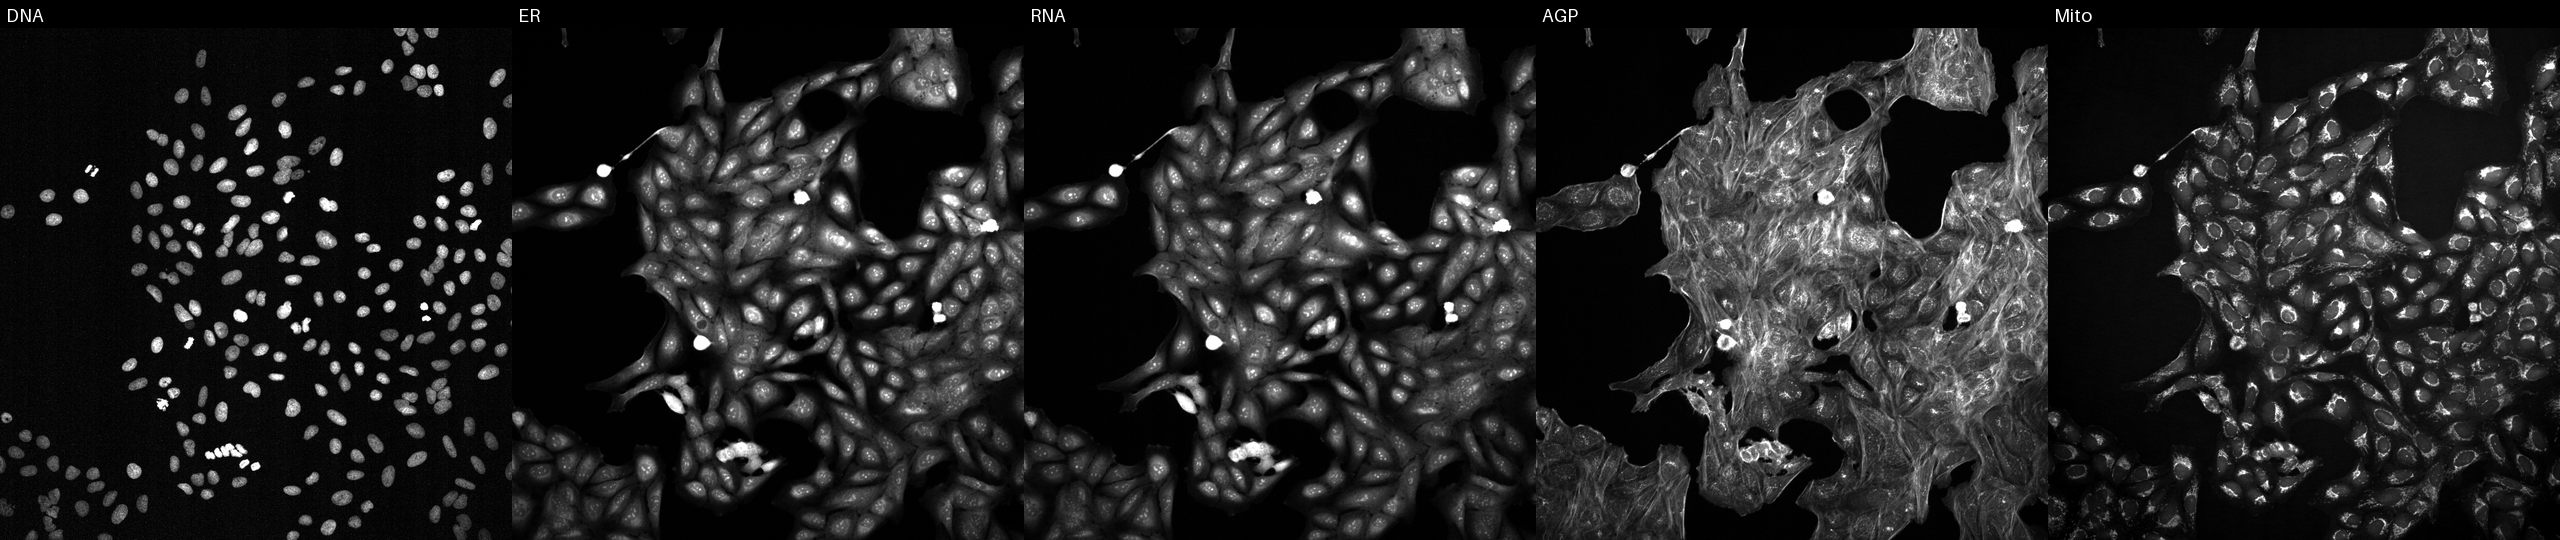
U2OS cells, Cell Painting assay, treated with a small-molecule compound (InChIKey NBHPRWLFLUBAIE-UHFFFAOYSA-N). Panels show, left to right, Hoechst 33342, concanavalin A, SYTO 14, phalloidin and WGA, MitoTracker. Each panel is percentile-stretched 16-bit fluorescence.